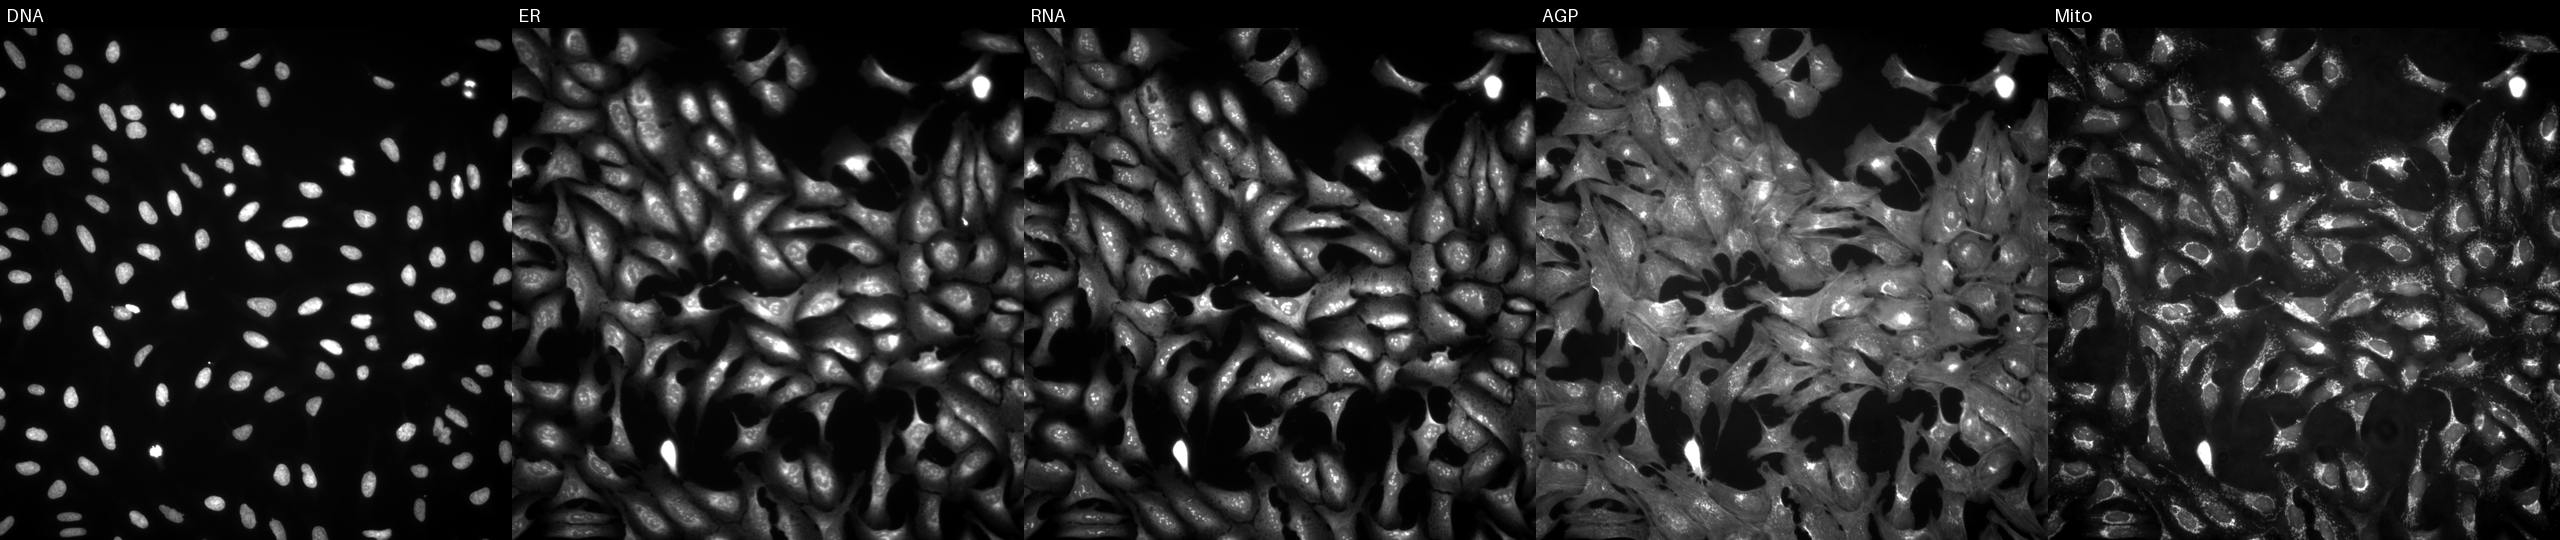
From left to right: Hoechst 33342, concanavalin A, SYTO 14, phalloidin and WGA, MitoTracker. U2OS osteosarcoma cells transduced with an ORF construct for CD69 (JUMP id JCP2022_900242). Cell Painting assay, JUMP-CP dataset. Source 4, plate BR00123509, well D14.